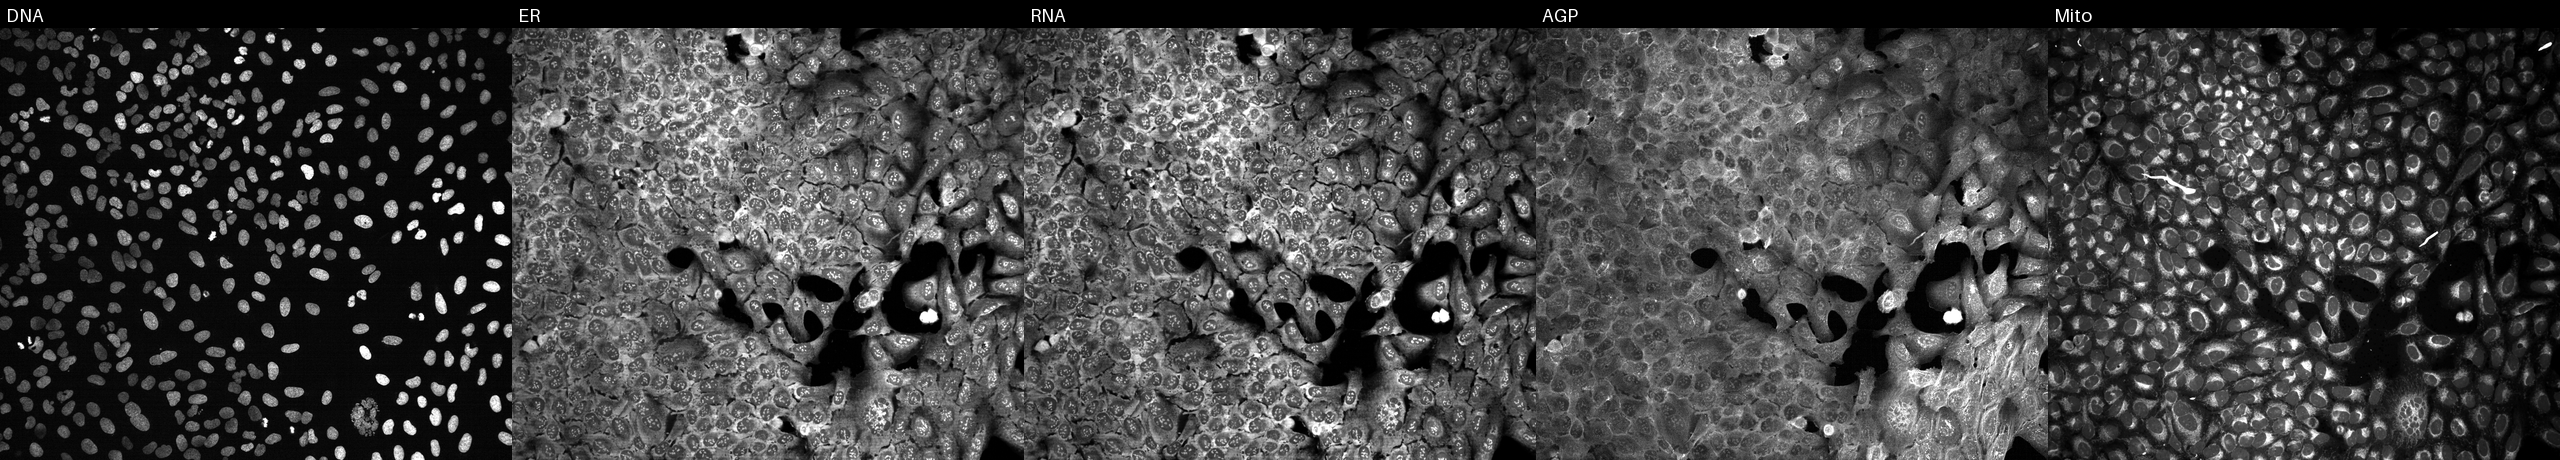
U2OS cells, Cell Painting assay, following CRISPR knockout of CHSY1. The five panels, left to right, show DNA, ER, RNA, AGP, and Mito. Each panel is percentile-stretched 16-bit fluorescence. Source 13, plate CP-CC9-R2-01, well I05.